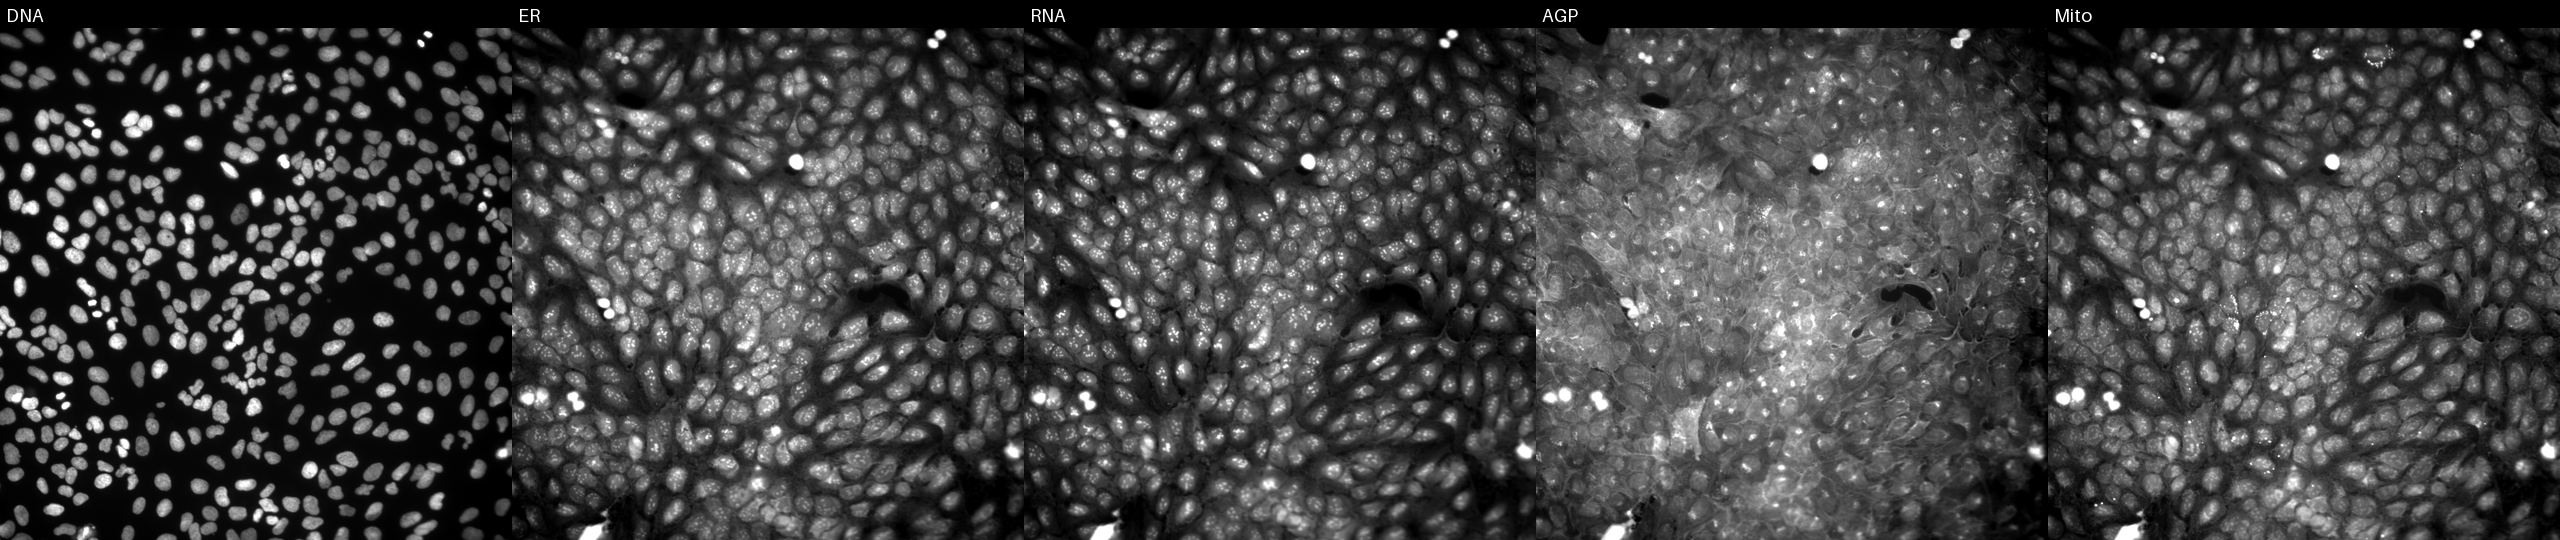
Five-channel Cell Painting image of U2OS cells exposed to a small-molecule compound. From left to right: DNA (nuclei); ER (endoplasmic reticulum); RNA (nucleoli and cytoplasmic RNA); AGP (actin cytoskeleton, Golgi, and plasma membrane); Mito (mitochondria). Source 9, plate GR00003381, well AC30.